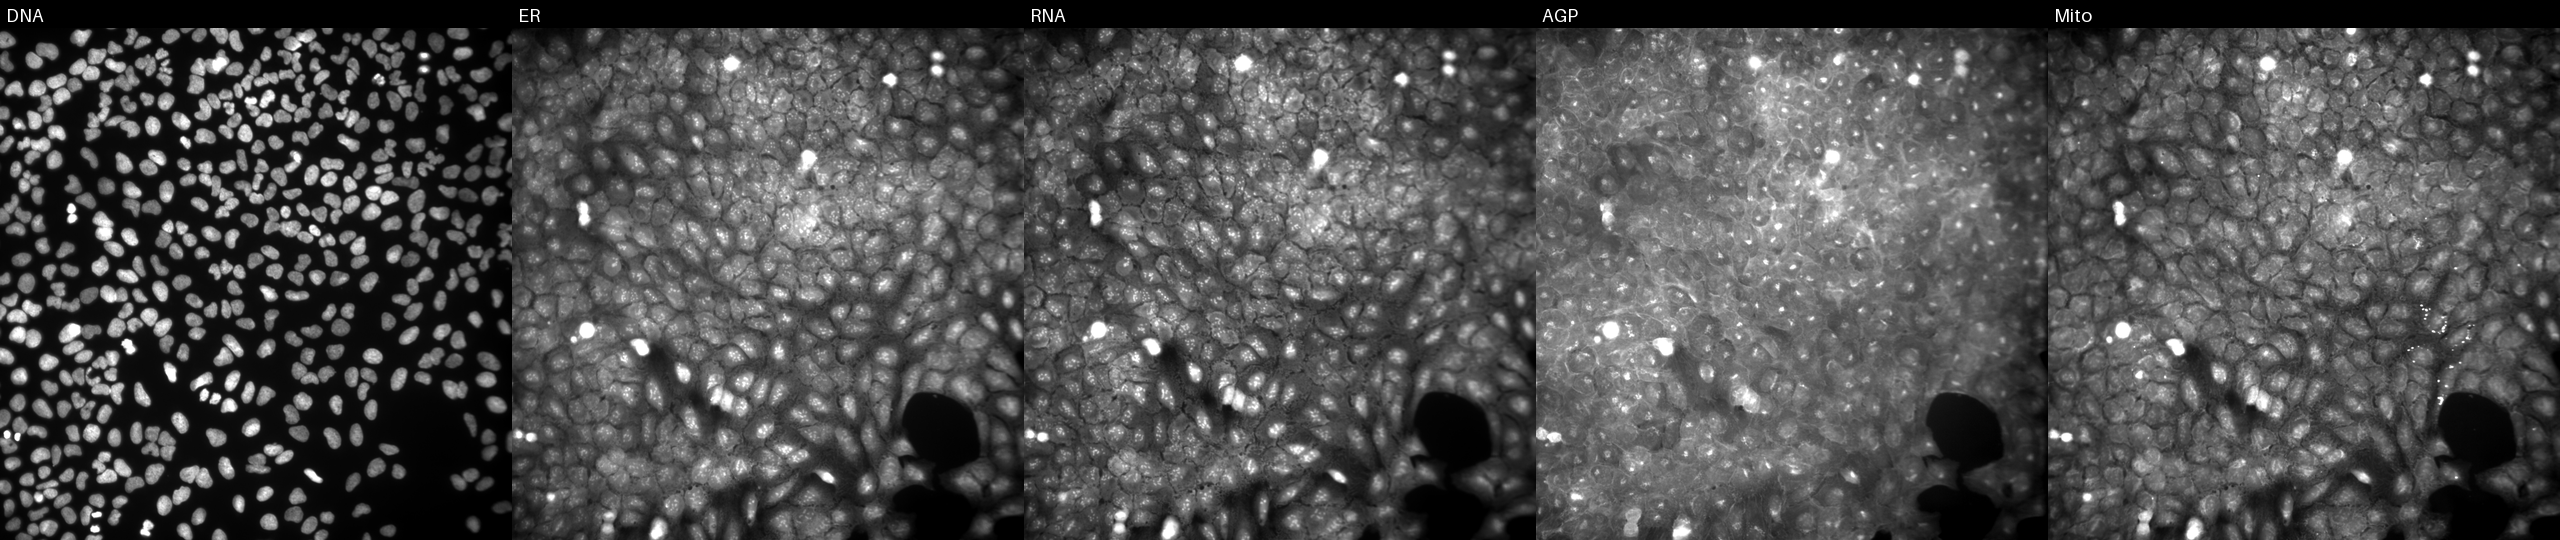
High-content fluorescence microscopy (Cell Painting). Cell line: U2OS. Perturbation: treated with a small-molecule compound (JUMP id JCP2022_056385). Panels show, left to right, Hoechst 33342, concanavalin A, SYTO 14, phalloidin and WGA, MitoTracker. Source 9, plate GR00003382, well J45.